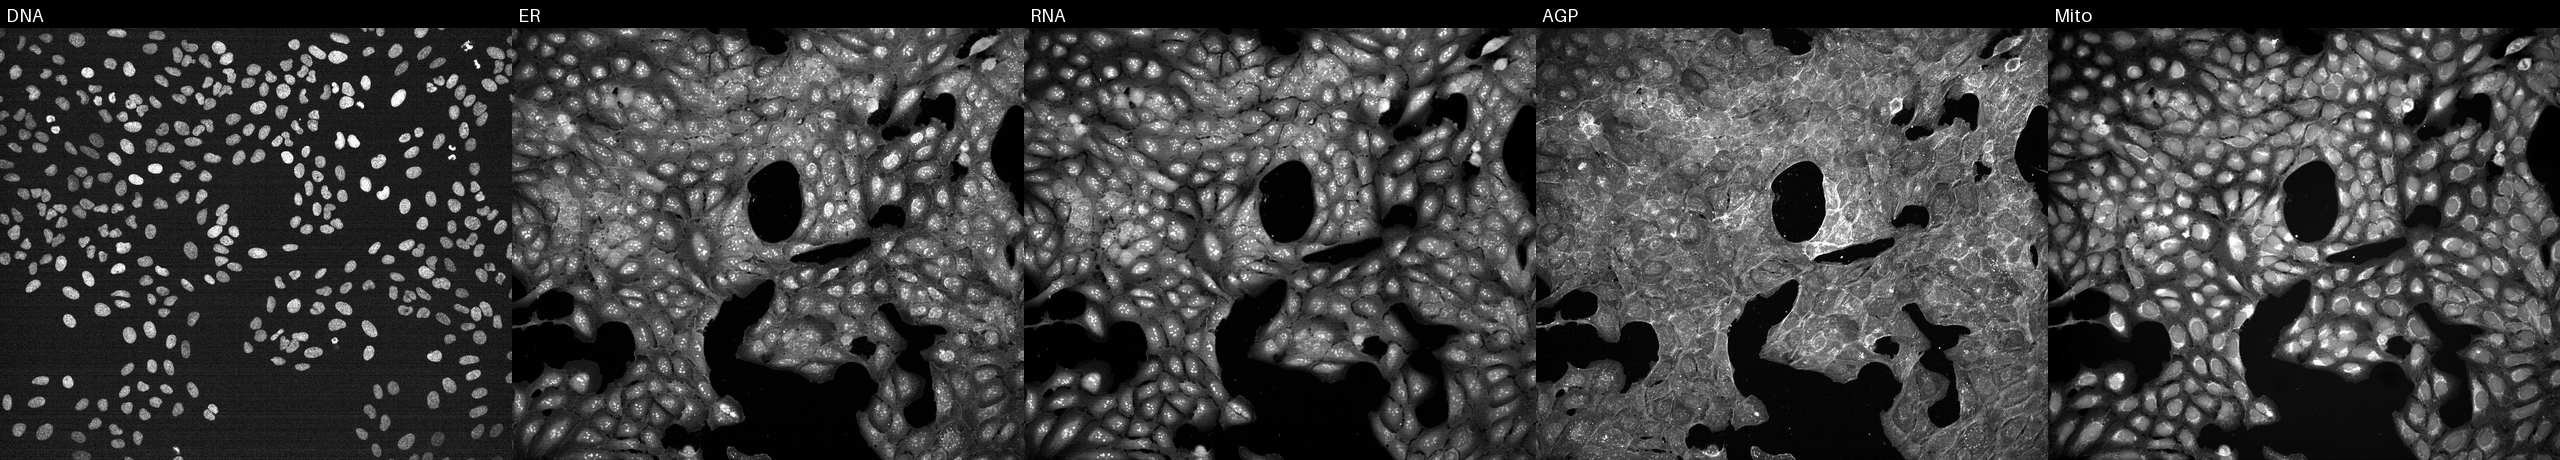
JUMP Cell Painting — TARGET2 plate. U2OS cells treated with a small-molecule compound (InChIKey HKQYGTCOTHHOMP-UHFFFAOYSA-N) (JUMP id JCP2022_030831). From left to right: Hoechst 33342, concanavalin A, SYTO 14, phalloidin and WGA, MitoTracker.